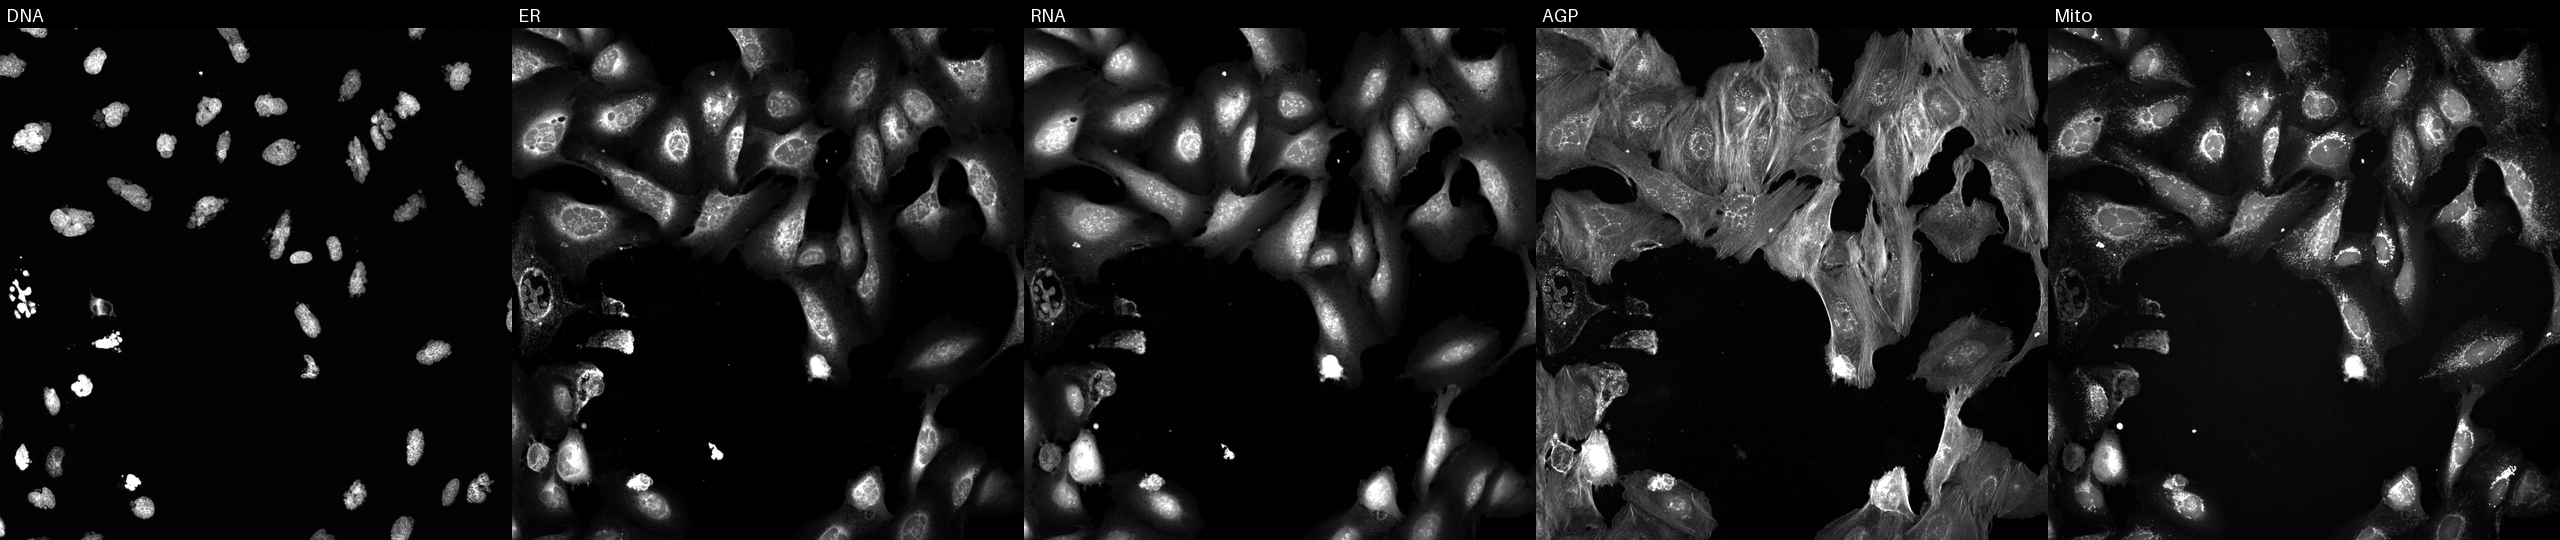
This image strip shows the five Cell Painting channels for a single field of U2OS cells exposed to the positive-control compound AMG900 (JUMP id JCP2022_037716). Panels show, left to right, Hoechst 33342, concanavalin A, SYTO 14, phalloidin and WGA, MitoTracker.